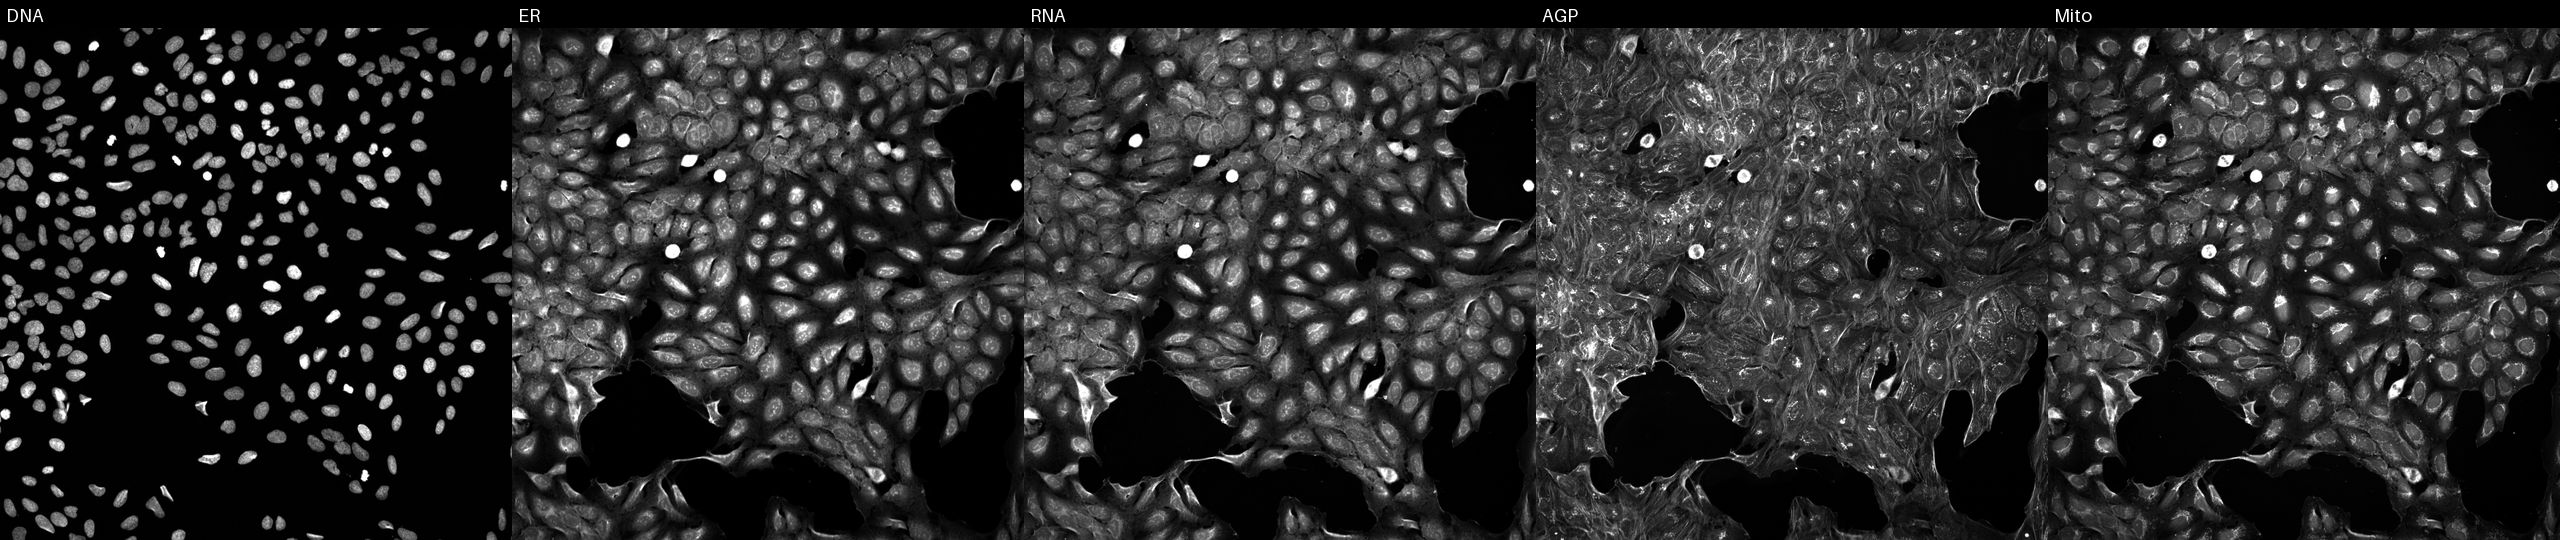
Panels show, left to right, DNA (nuclei); ER (endoplasmic reticulum); RNA (nucleoli and cytoplasmic RNA); AGP (actin cytoskeleton, Golgi, and plasma membrane); Mito (mitochondria). U2OS osteosarcoma cells exposed to a small-molecule compound (JUMP id JCP2022_010569). Cell Painting assay, JUMP-CP dataset. Source 5, plate APTJUM105, well N07.